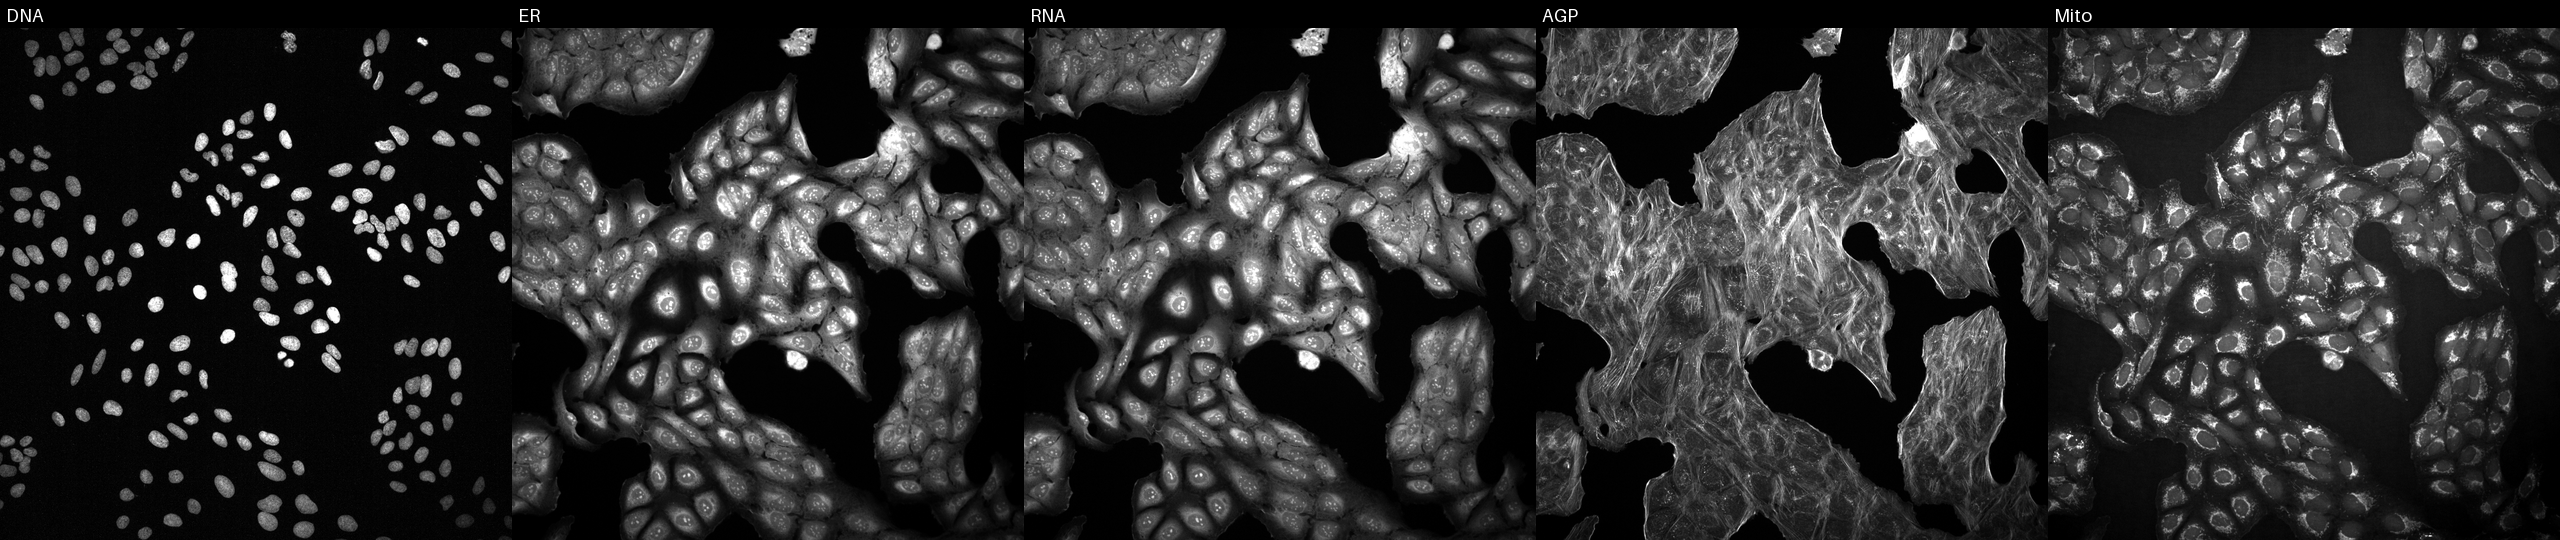
High-content fluorescence microscopy (Cell Painting). Cell line: U2OS. Perturbation: with an unidentified perturbation (not annotated in JUMP metadata). Panels show, left to right, DNA (nuclei); ER (endoplasmic reticulum); RNA (nucleoli and cytoplasmic RNA); AGP (actin cytoskeleton, Golgi, and plasma membrane); Mito (mitochondria). Source 2, plate 1053601756, well J22.